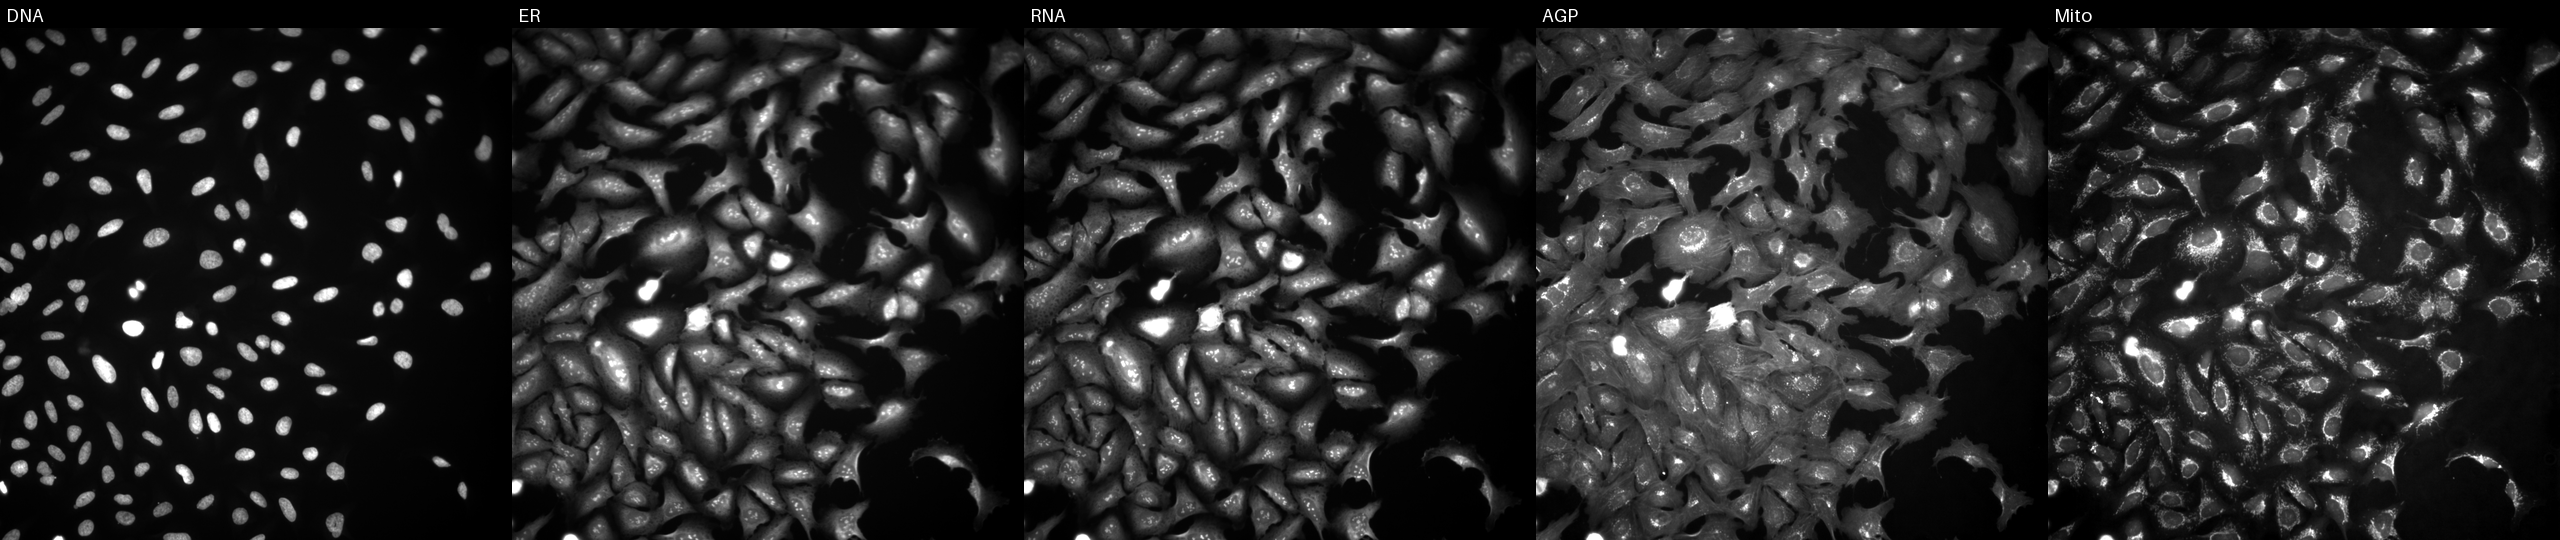
Panels show, left to right, Hoechst 33342, concanavalin A, SYTO 14, phalloidin and WGA, MitoTracker. U2OS osteosarcoma cells untreated (empty-well control). Cell Painting assay, JUMP-CP dataset.